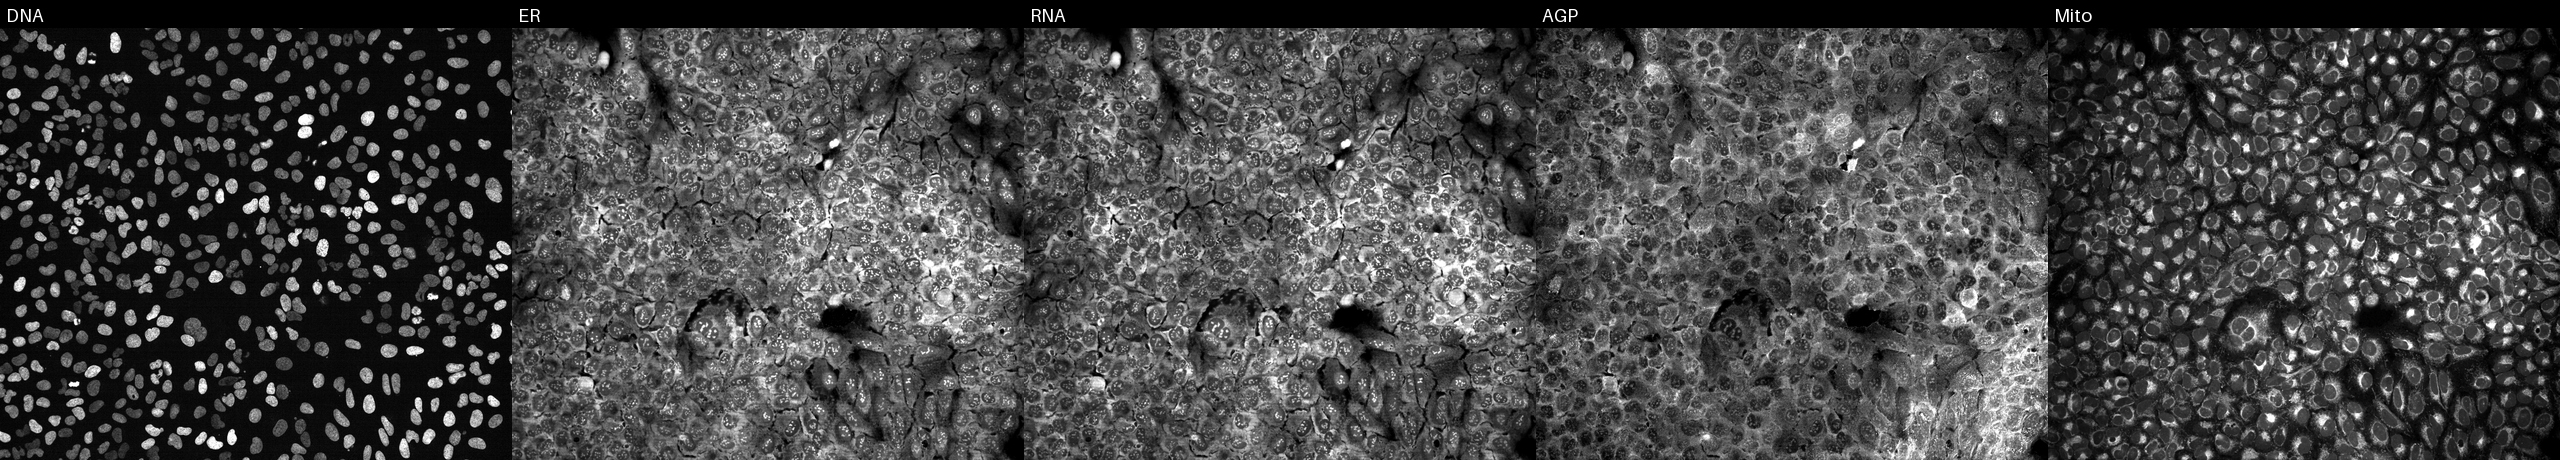
This image strip shows the five Cell Painting channels for a single field of U2OS cells with PROK1 knocked out by CRISPR. The five panels, left to right, show DNA, ER, RNA, AGP, and Mito. Source 13, plate CP-CC9-R3-02, well D10.